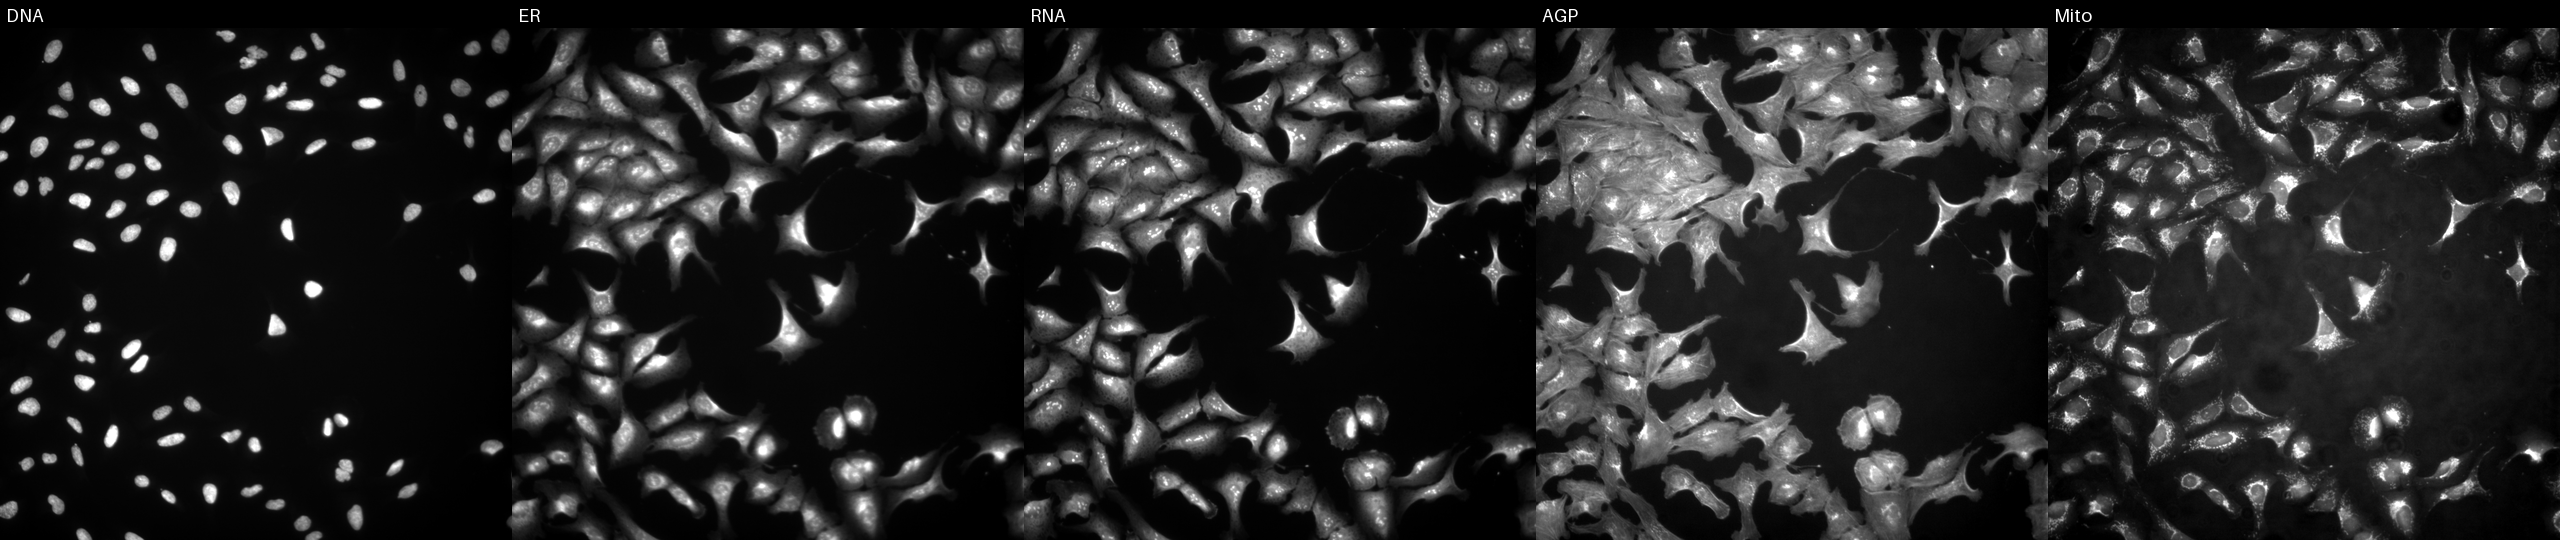
JUMP Cell Painting — ORF plate. U2OS cells with RAB5A overexpressed (ORF) (JUMP id JCP2022_906395). Channels (left→right): DNA (nuclei); ER (endoplasmic reticulum); RNA (nucleoli and cytoplasmic RNA); AGP (actin cytoskeleton, Golgi, and plasma membrane); Mito (mitochondria).